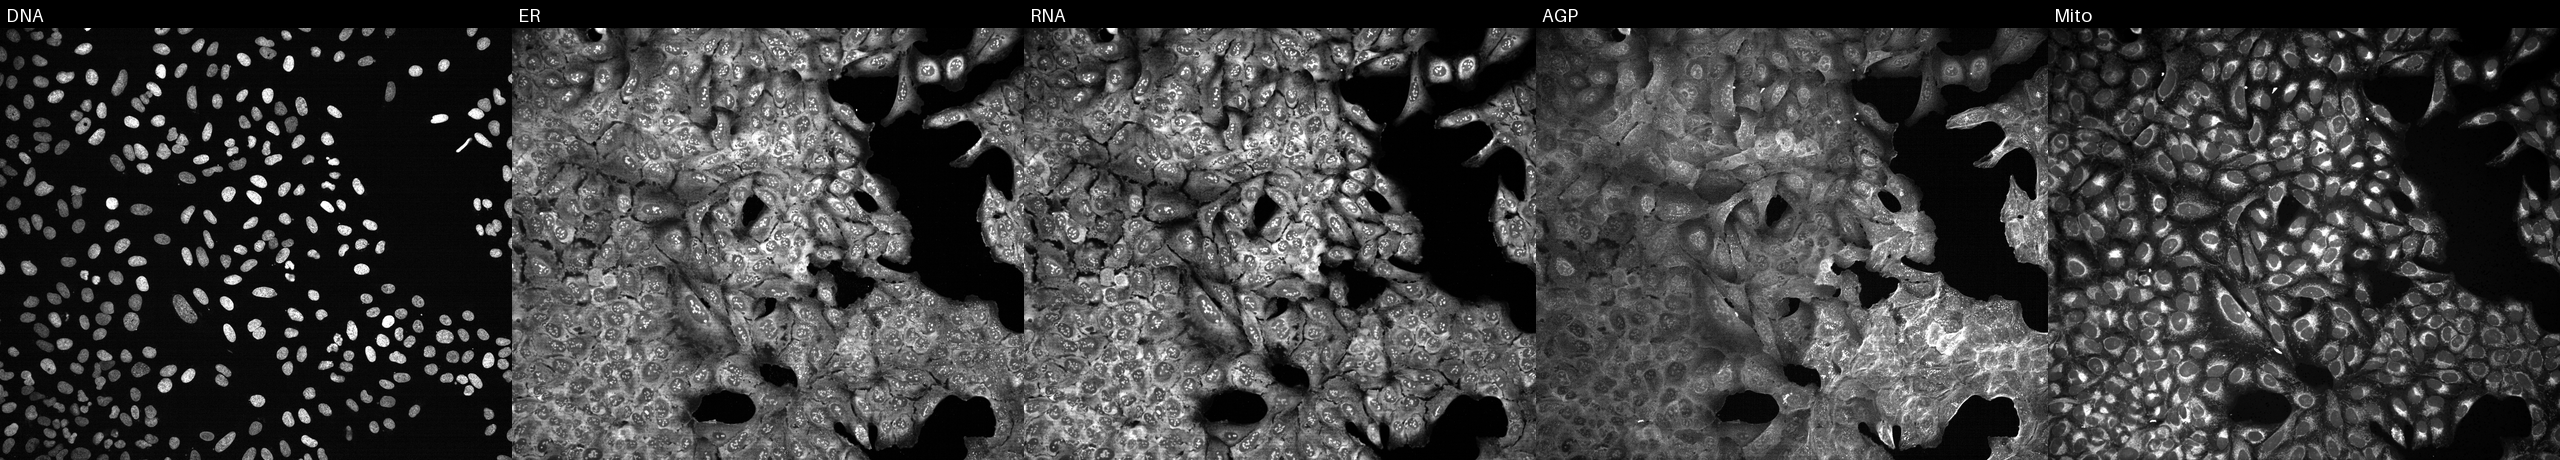
From left to right: DNA, ER, RNA, AGP, and Mito. U2OS osteosarcoma cells with NGLY1 knocked out by CRISPR (JUMP id JCP2022_804564). Cell Painting assay, JUMP-CP dataset. Source 13, plate CP-CC9-R2-01, well P18.